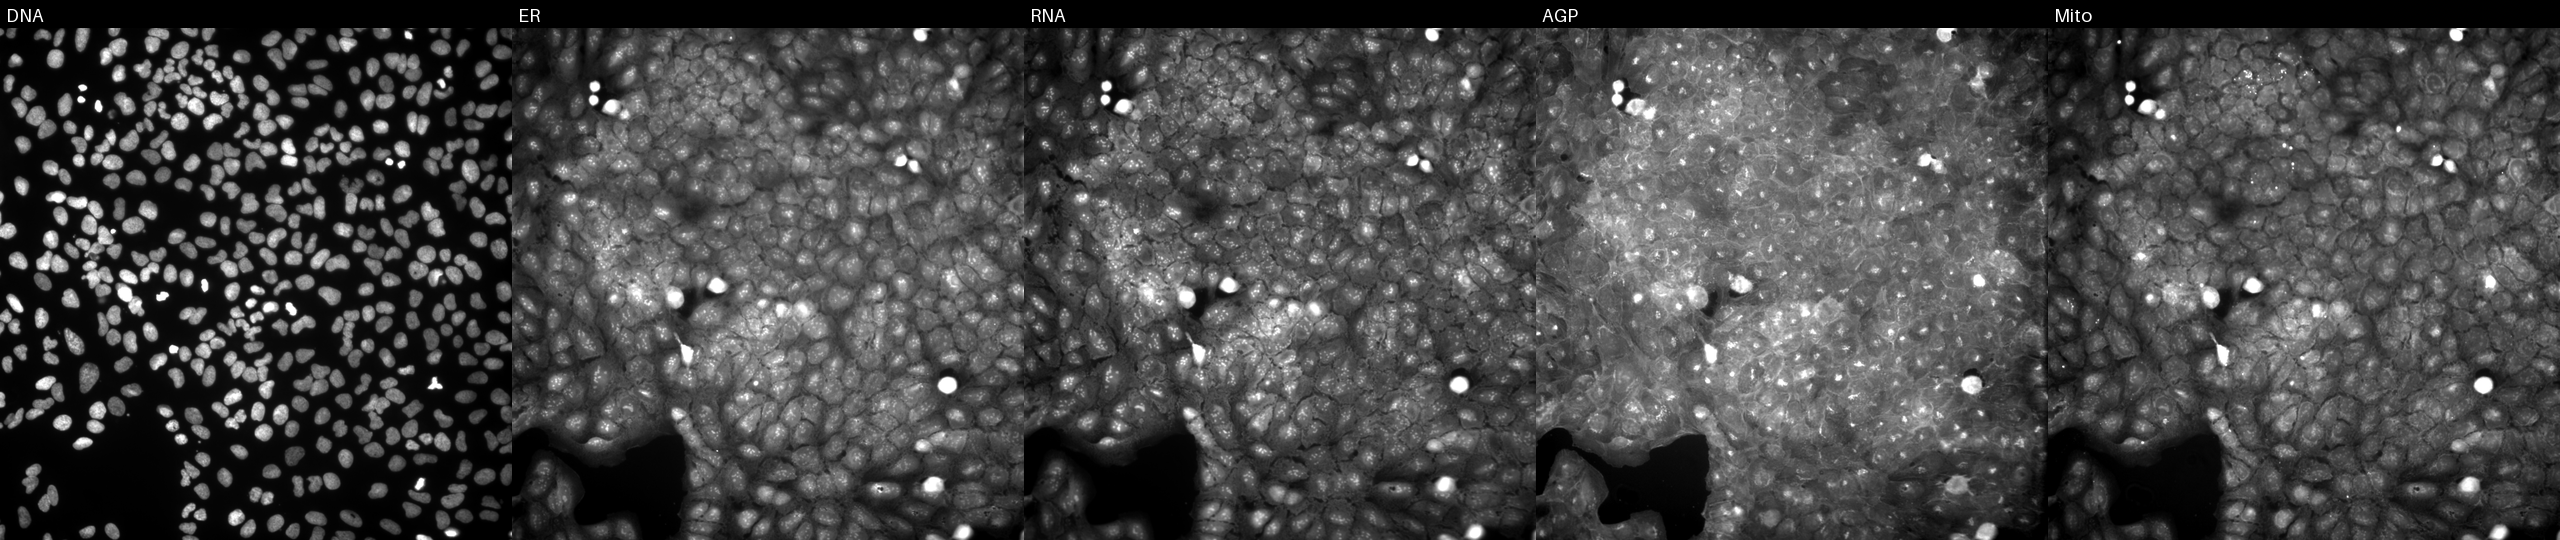
The five panels, left to right, show DNA (nuclei); ER (endoplasmic reticulum); RNA (nucleoli and cytoplasmic RNA); AGP (actin cytoskeleton, Golgi, and plasma membrane); Mito (mitochondria). U2OS osteosarcoma cells treated with a small-molecule compound (InChIKey CLGYTJGIIYMRDL-UHFFFAOYSA-N). Cell Painting assay, JUMP-CP dataset.